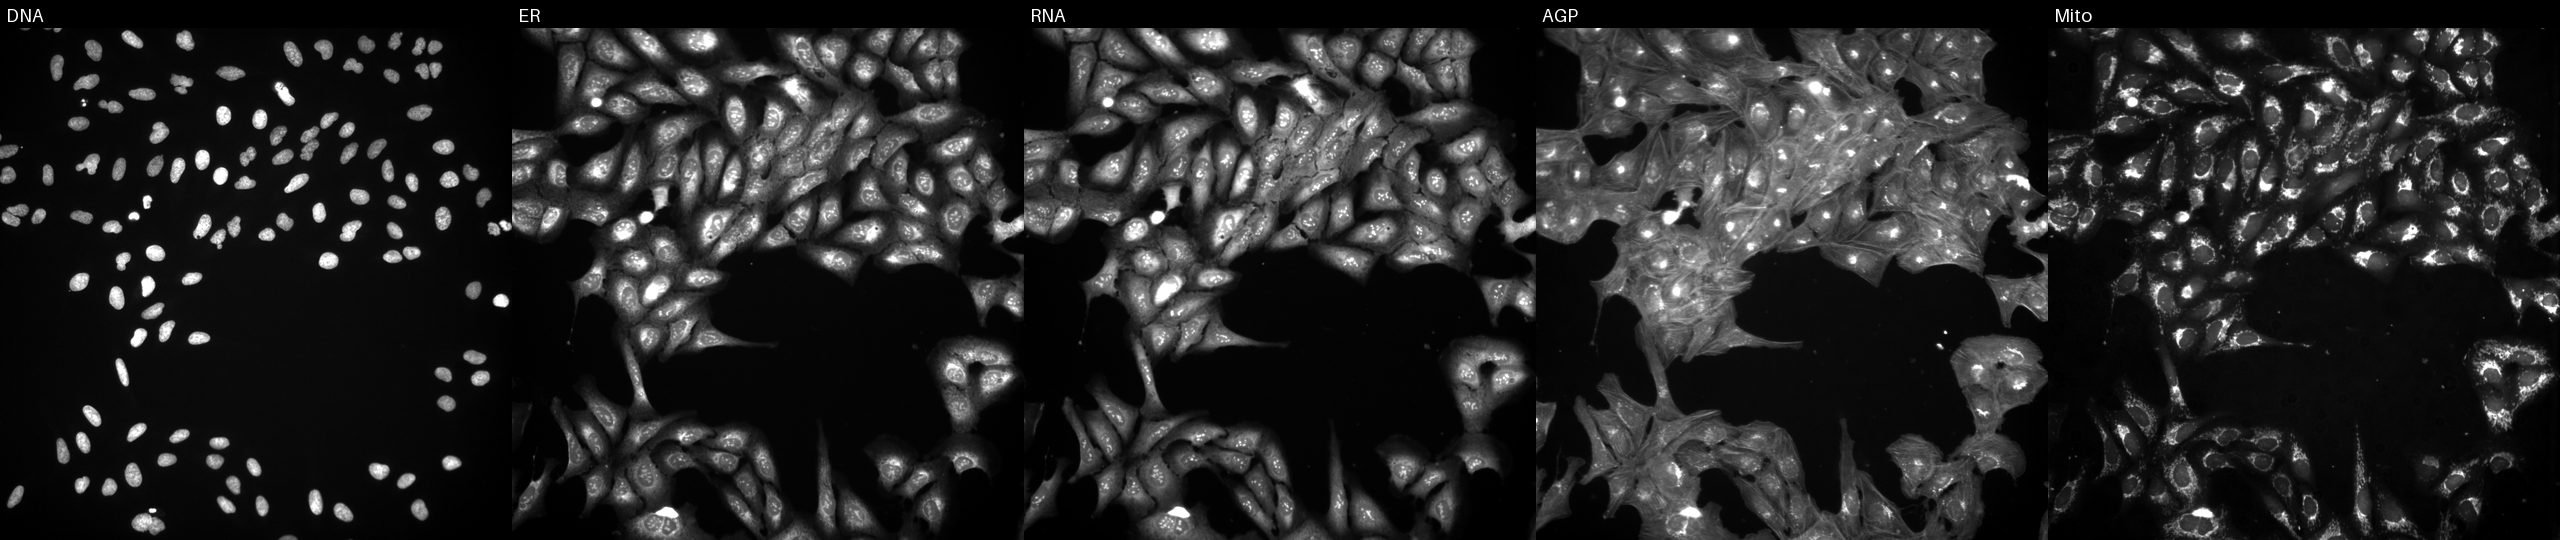
Five-channel Cell Painting image of U2OS cells perturbed with a small-molecule compound (JUMP id JCP2022_075182). Panels show, left to right, DNA (nuclei); ER (endoplasmic reticulum); RNA (nucleoli and cytoplasmic RNA); AGP (actin cytoskeleton, Golgi, and plasma membrane); Mito (mitochondria).